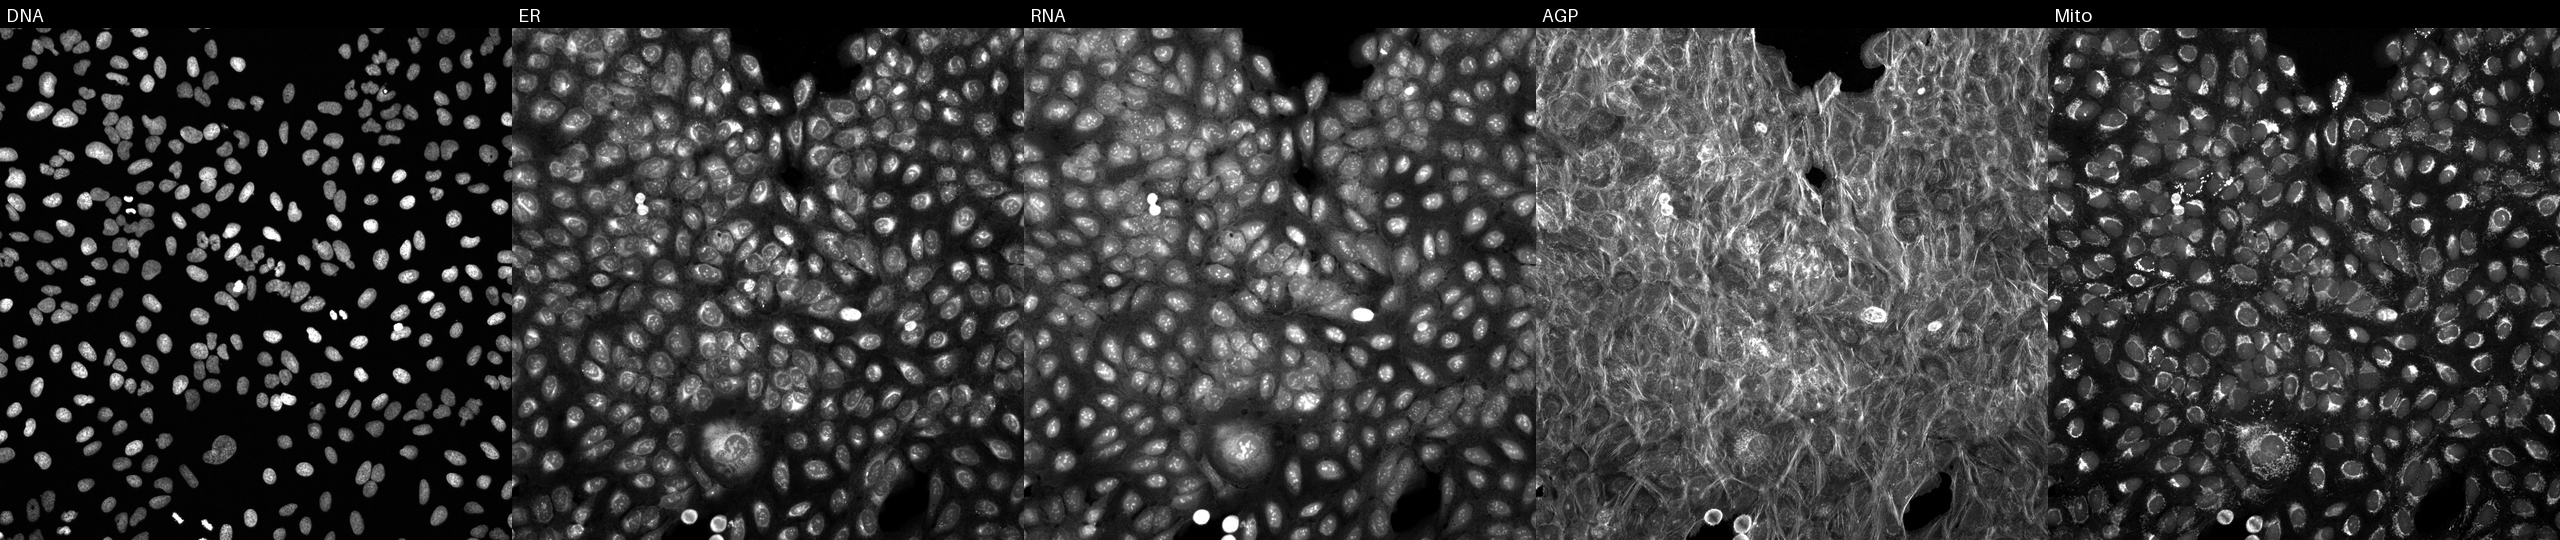
Panels show, left to right, DNA, ER, RNA, AGP, and Mito. U2OS osteosarcoma cells treated with aloxistatin (positive-control compound). Cell Painting assay, JUMP-CP dataset. Source 6, plate 110000293083, well E24.